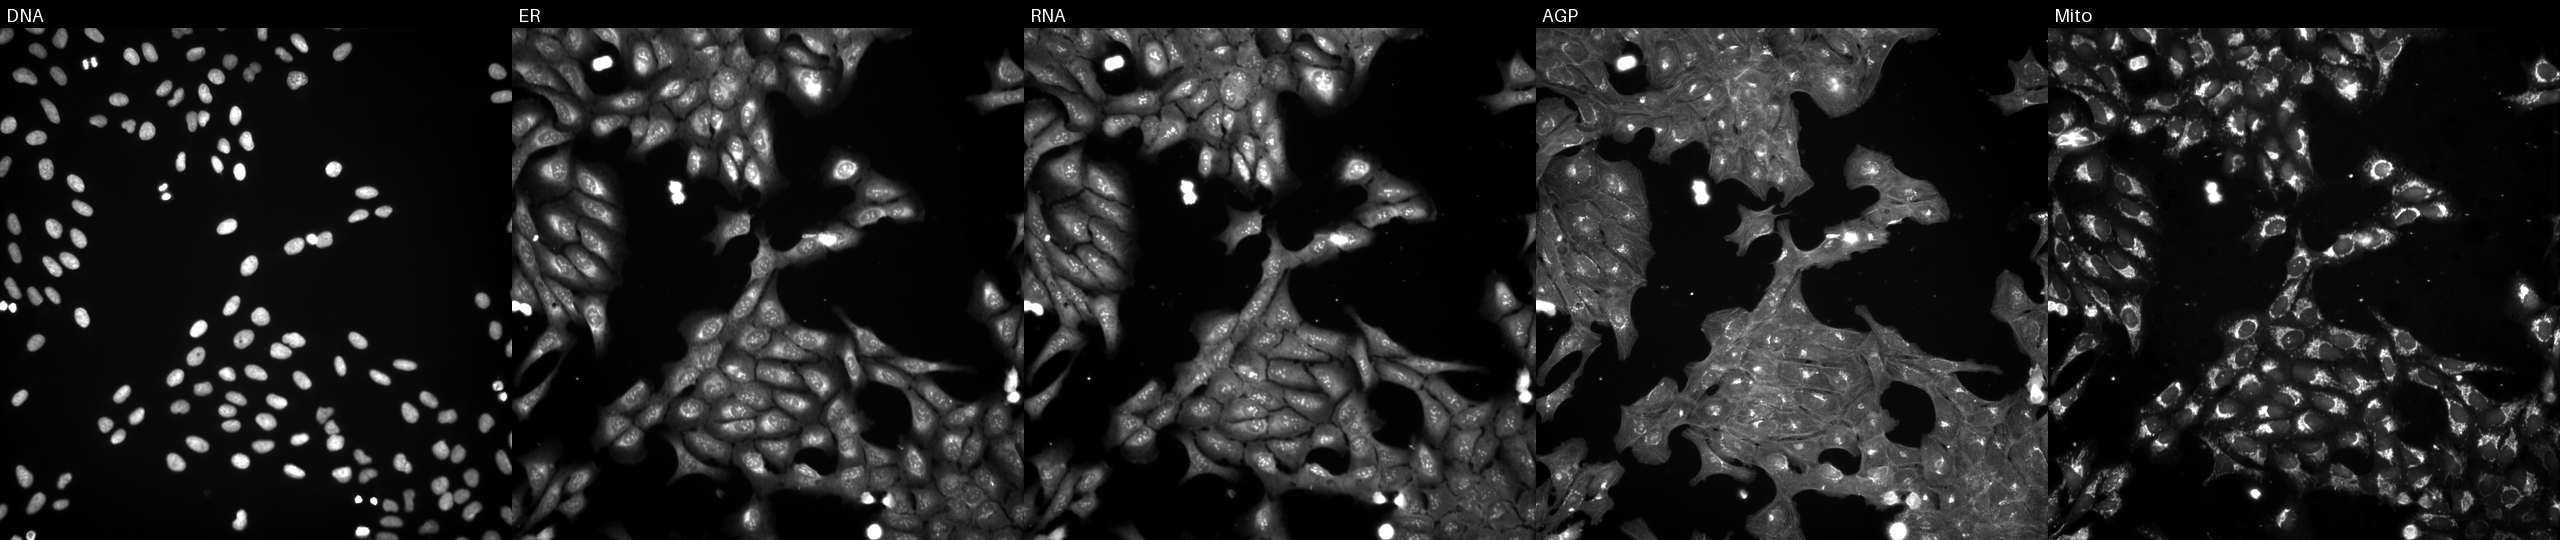
Five-channel Cell Painting image of U2OS cells treated with DMSO vehicle only (negative control) (JUMP id JCP2022_033924). Panels show, left to right, Hoechst 33342, concanavalin A, SYTO 14, phalloidin and WGA, MitoTracker.